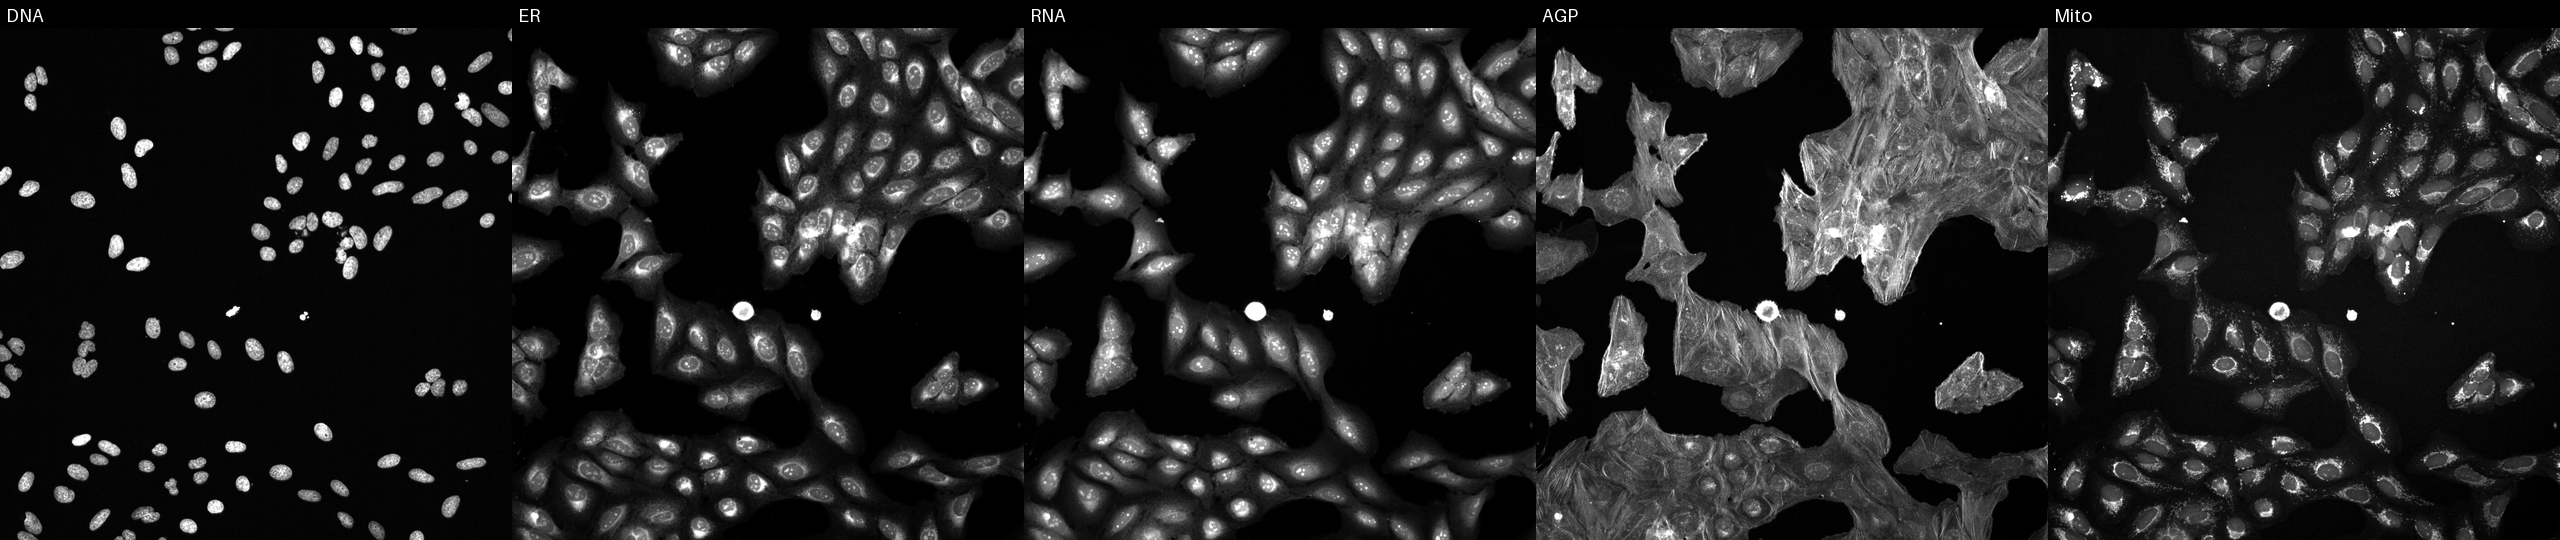
High-content fluorescence microscopy (Cell Painting). Cell line: U2OS. Perturbation: exposed to a small-molecule compound (InChIKey OQQVFCKUDYMWGV-UHFFFAOYSA-N) [SMILES: OCc1ccc(-c2nn(Cc3ccccc3)c3ccccc23)o1]. The five panels, left to right, show Hoechst 33342, concanavalin A, SYTO 14, phalloidin and WGA, MitoTracker.